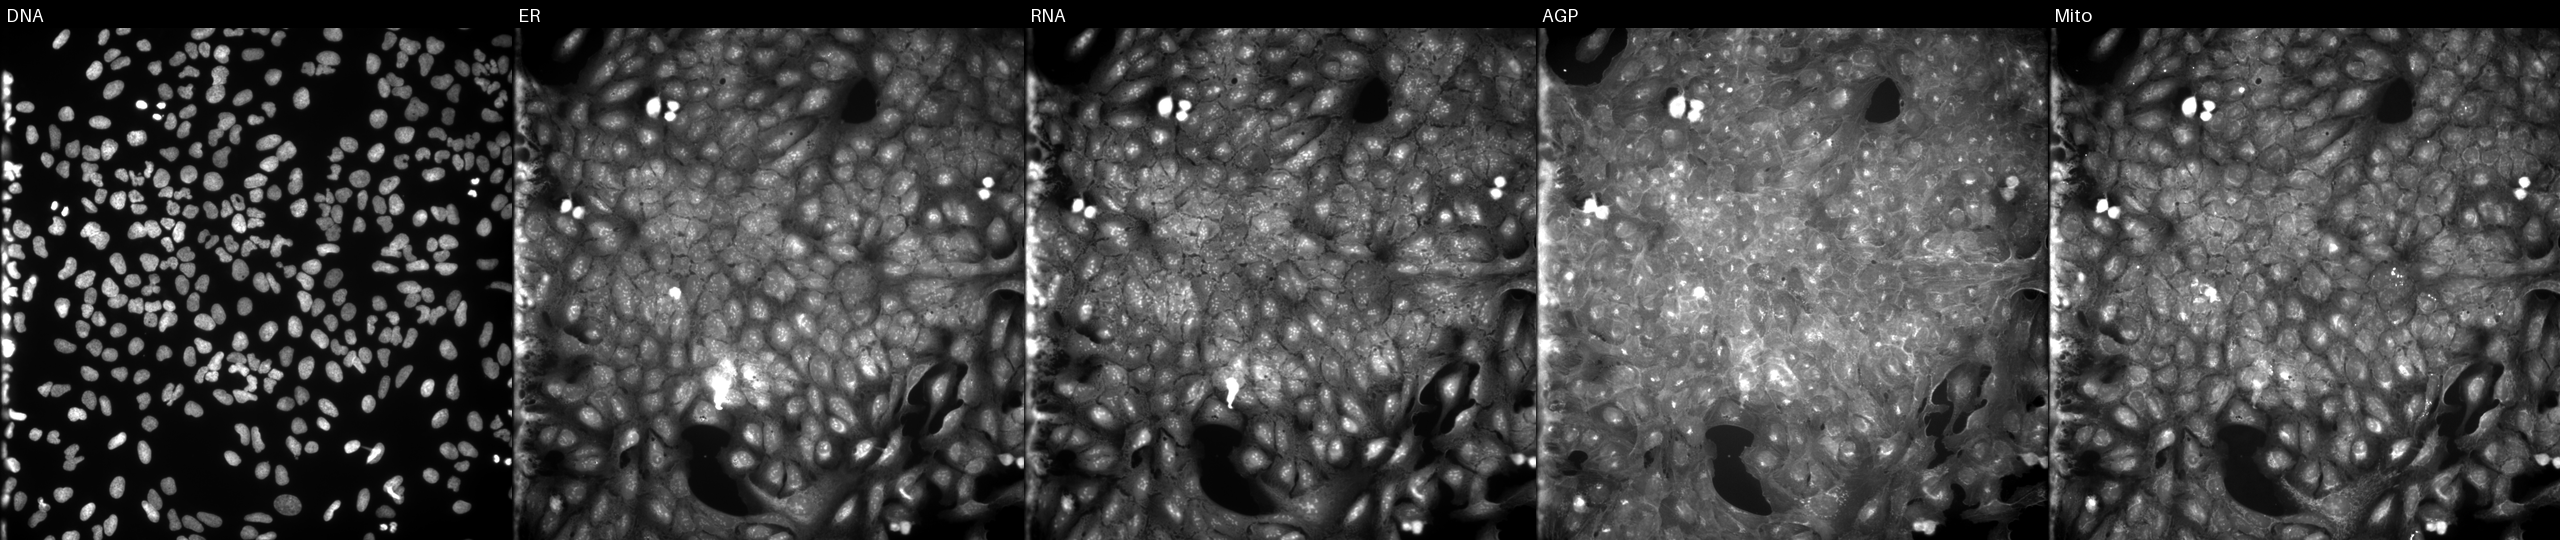
Channels (left→right): Hoechst 33342, concanavalin A, SYTO 14, phalloidin and WGA, MitoTracker. U2OS osteosarcoma cells exposed to a small-molecule compound (JUMP id JCP2022_020745). Cell Painting assay, JUMP-CP dataset. Source 9, plate GR00003381, well F16.